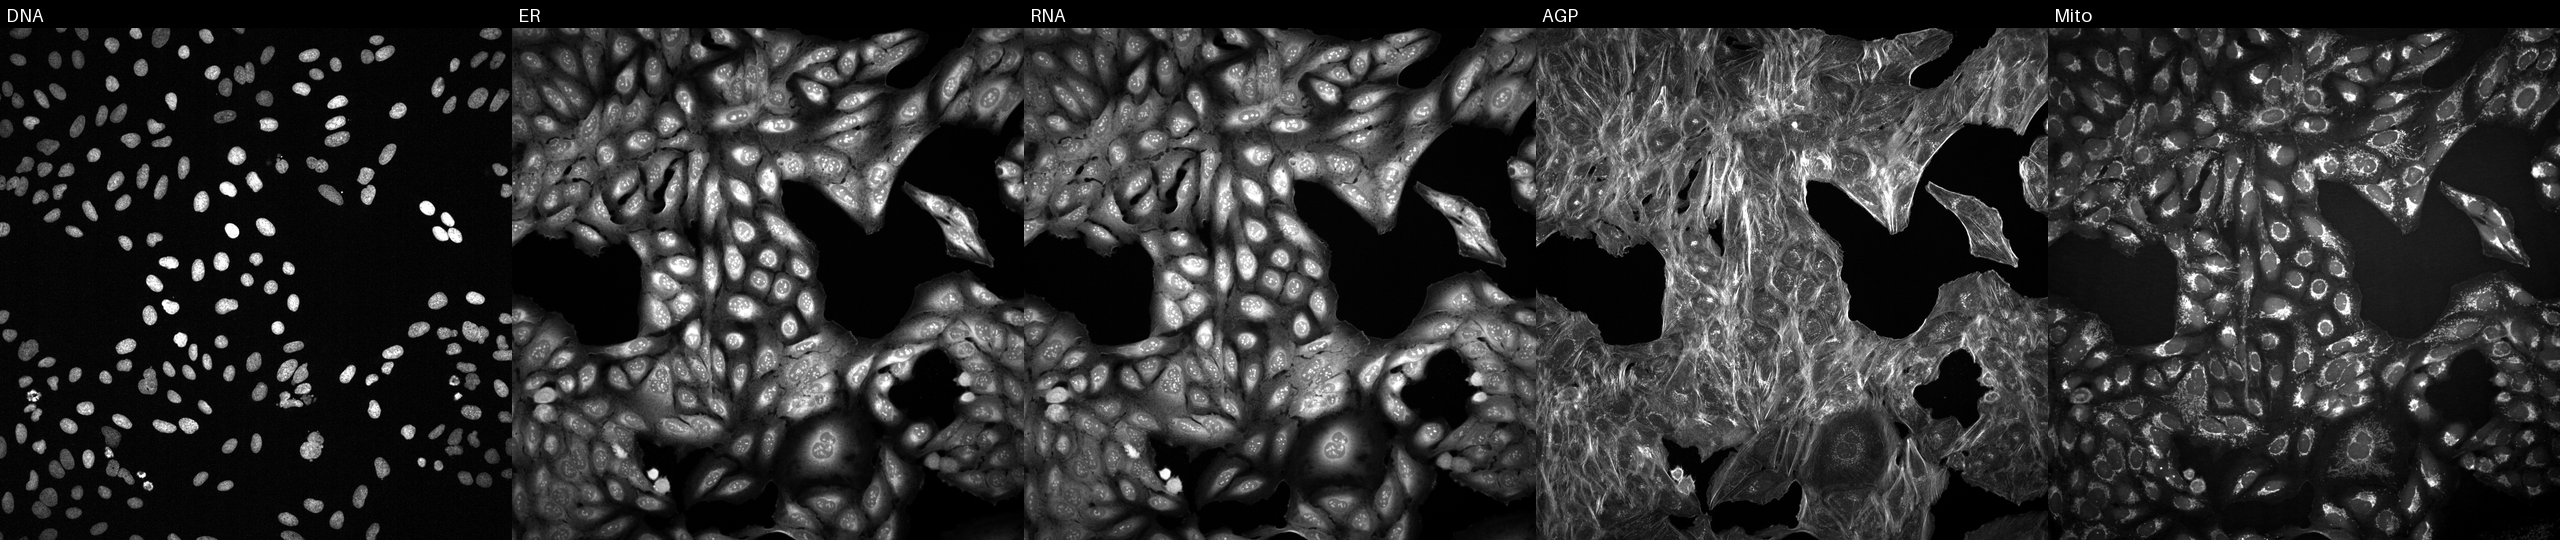
High-content fluorescence microscopy (Cell Painting). Cell line: U2OS. Perturbation: with an unidentified perturbation (not annotated in JUMP metadata). From left to right: Hoechst 33342, concanavalin A, SYTO 14, phalloidin and WGA, MitoTracker. Source 2, plate 1053601763, well P15.